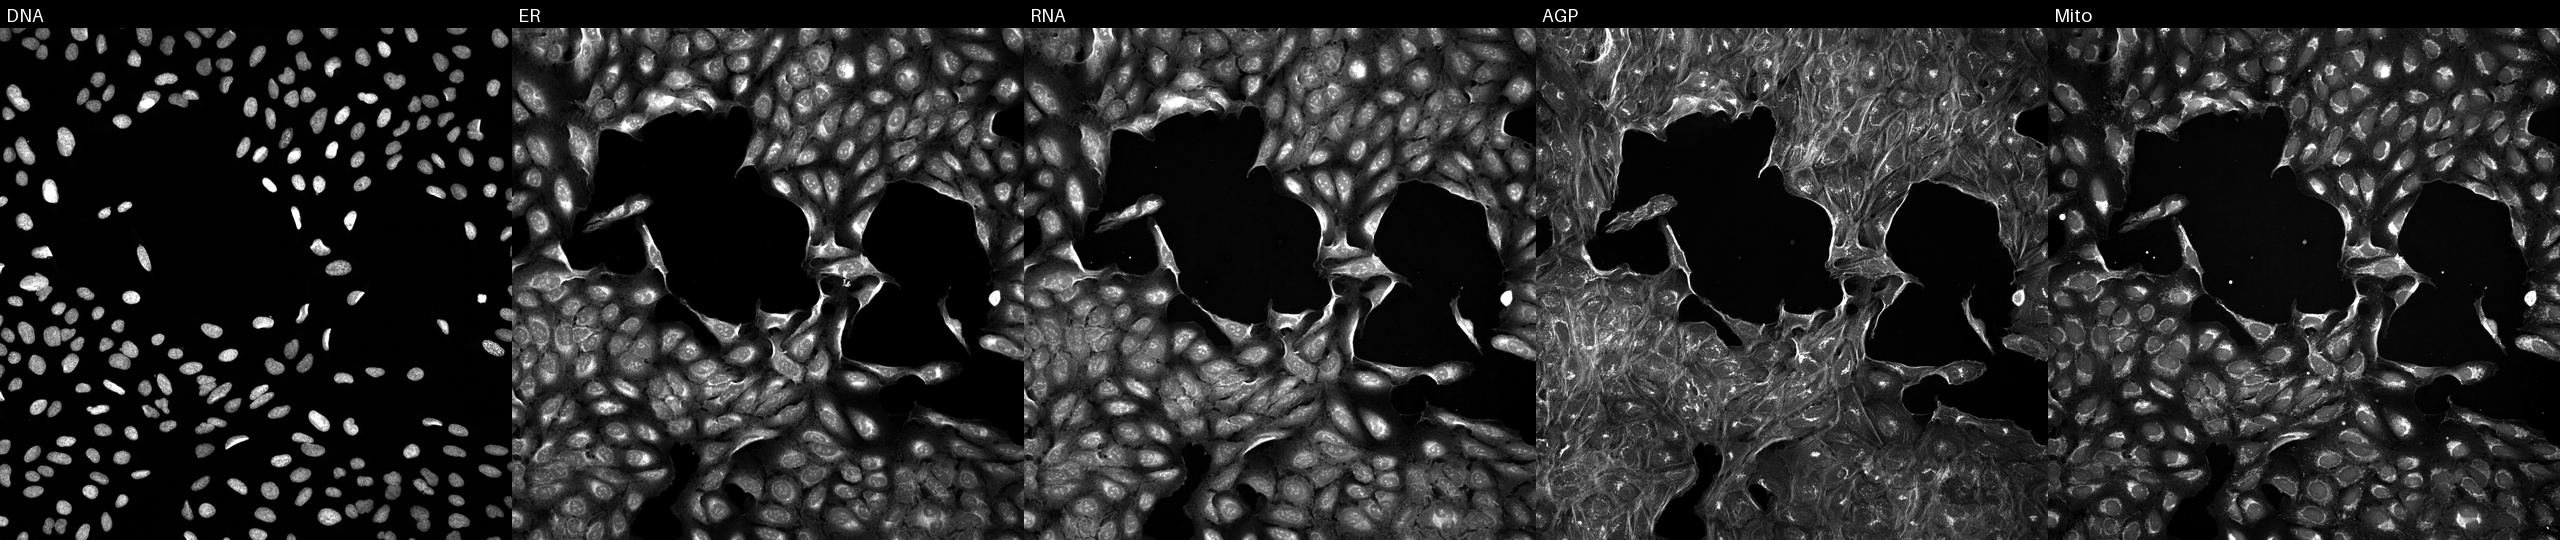
Five-channel Cell Painting image of U2OS cells treated with quinidine (positive-control compound). Channels (left→right): Hoechst 33342, concanavalin A, SYTO 14, phalloidin and WGA, MitoTracker. Source 5, plate ACPJUM051, well H12.